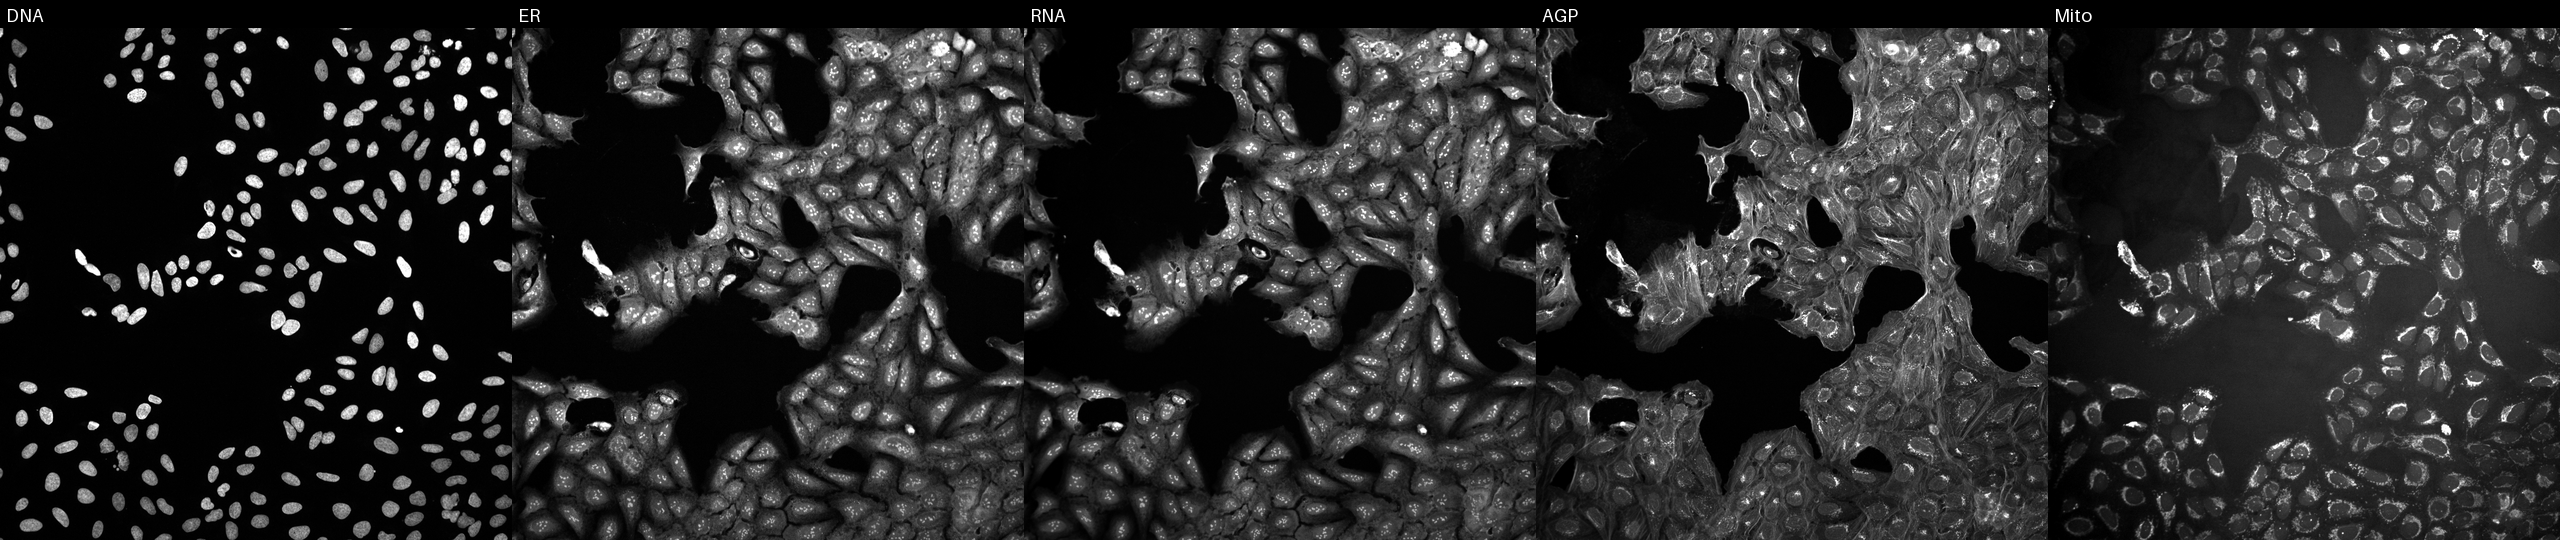
From left to right: DNA, ER, RNA, AGP, and Mito. U2OS osteosarcoma cells exposed to a small-molecule compound (InChIKey YGJCMGZYXKLPJS-UHFFFAOYSA-N) (JUMP id JCP2022_108275). Cell Painting assay, JUMP-CP dataset.